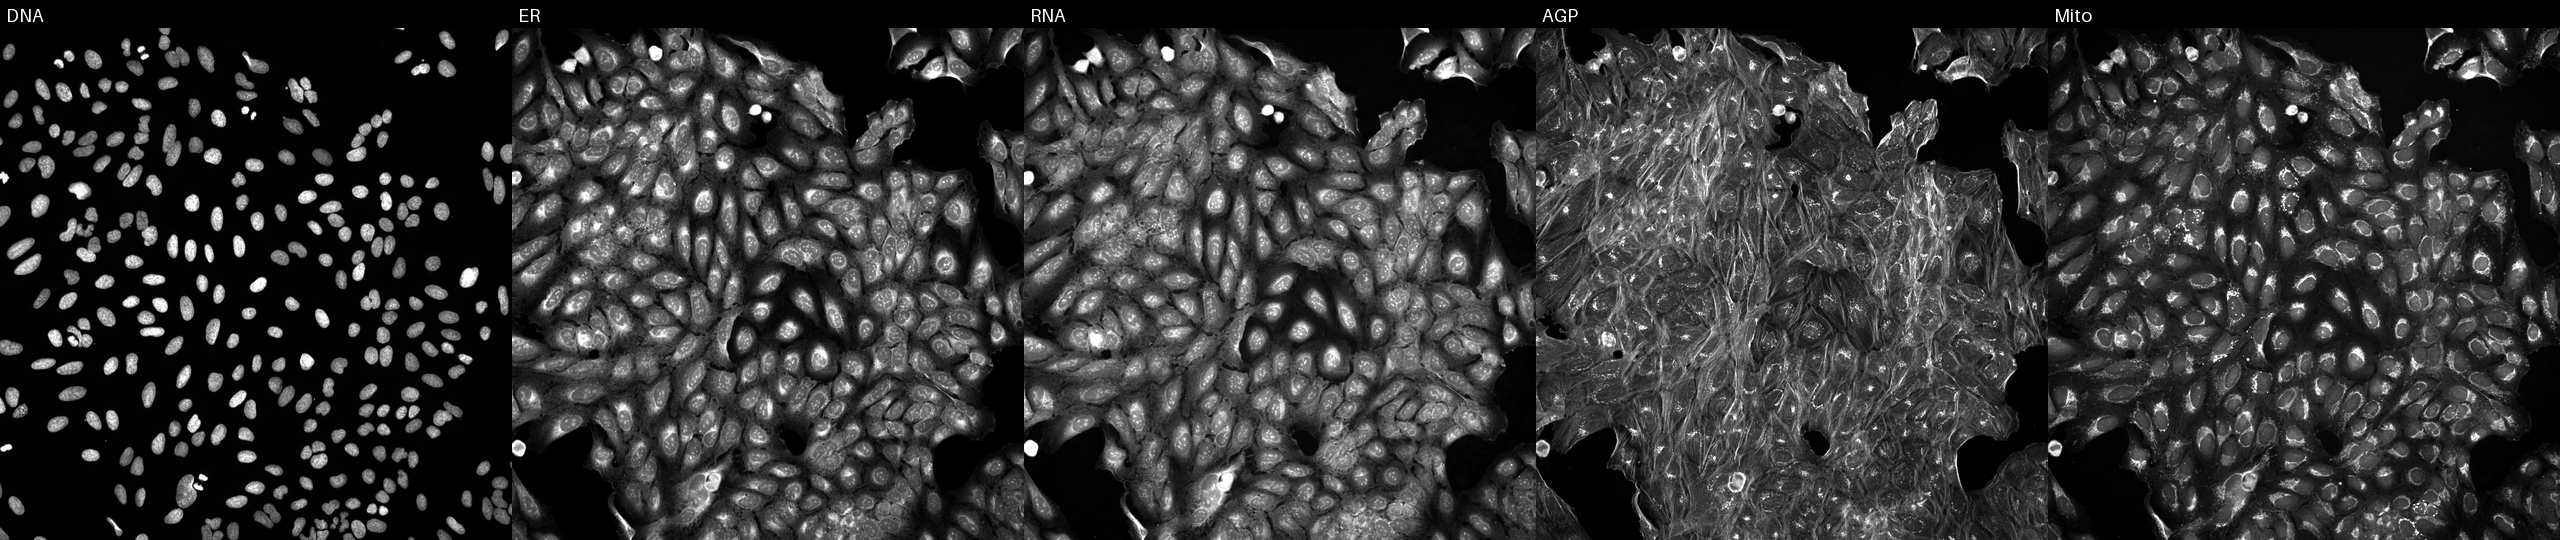
From left to right: Hoechst 33342, concanavalin A, SYTO 14, phalloidin and WGA, MitoTracker. U2OS osteosarcoma cells exposed to a small-molecule compound (JUMP id JCP2022_005529). Cell Painting assay, JUMP-CP dataset.